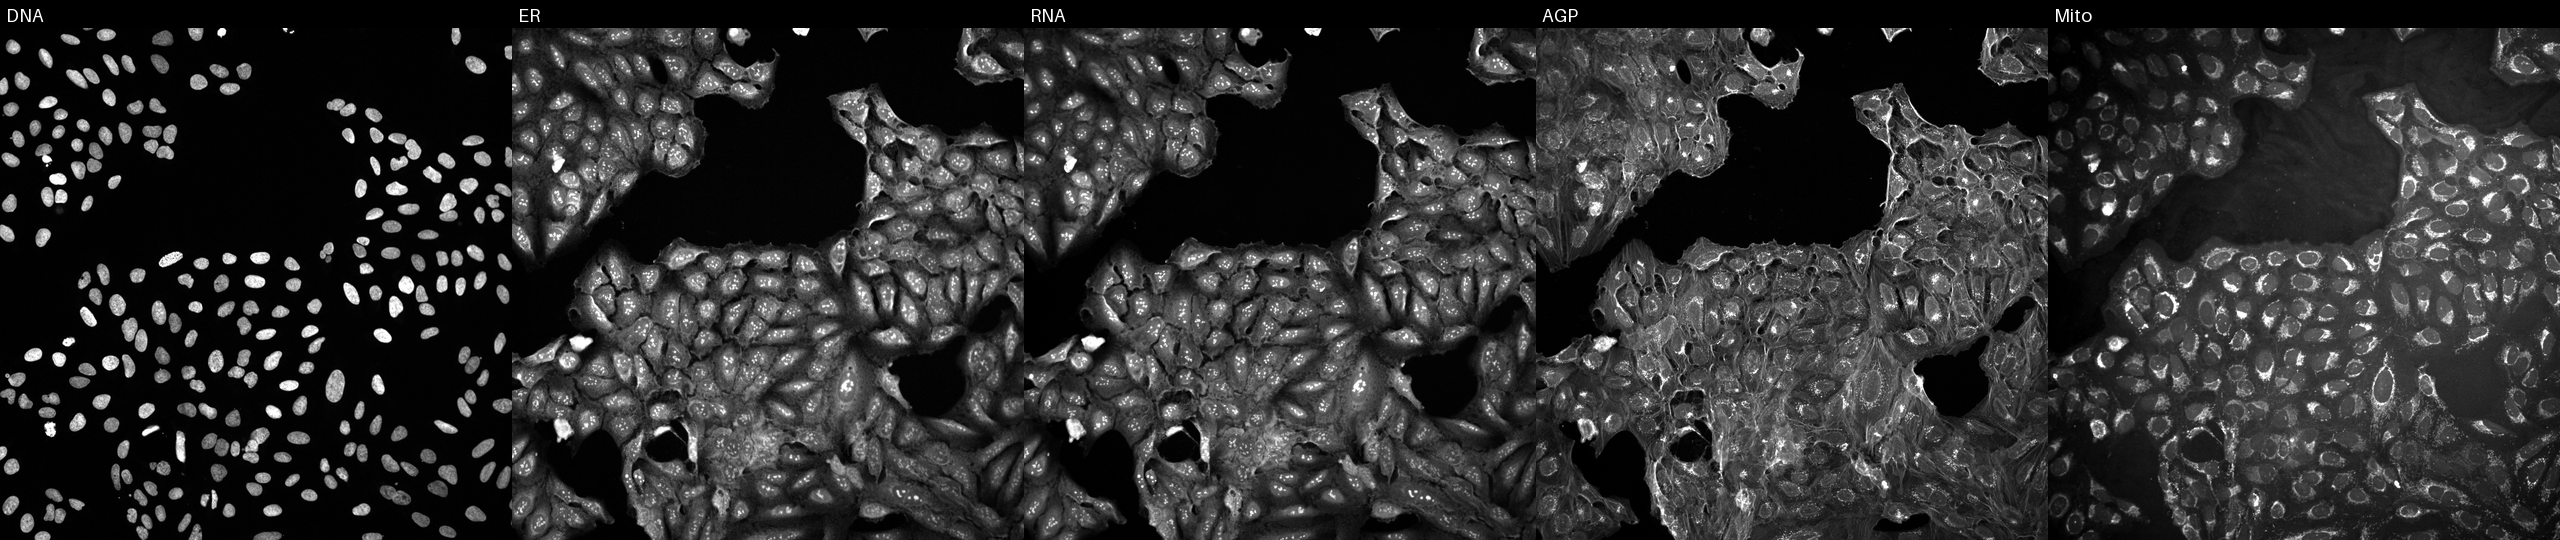
Five-channel Cell Painting image of U2OS cells perturbed with a small-molecule compound (InChIKey SMYYIROKQOECSW-UHFFFAOYSA-N). Panels show, left to right, DNA, ER, RNA, AGP, and Mito.